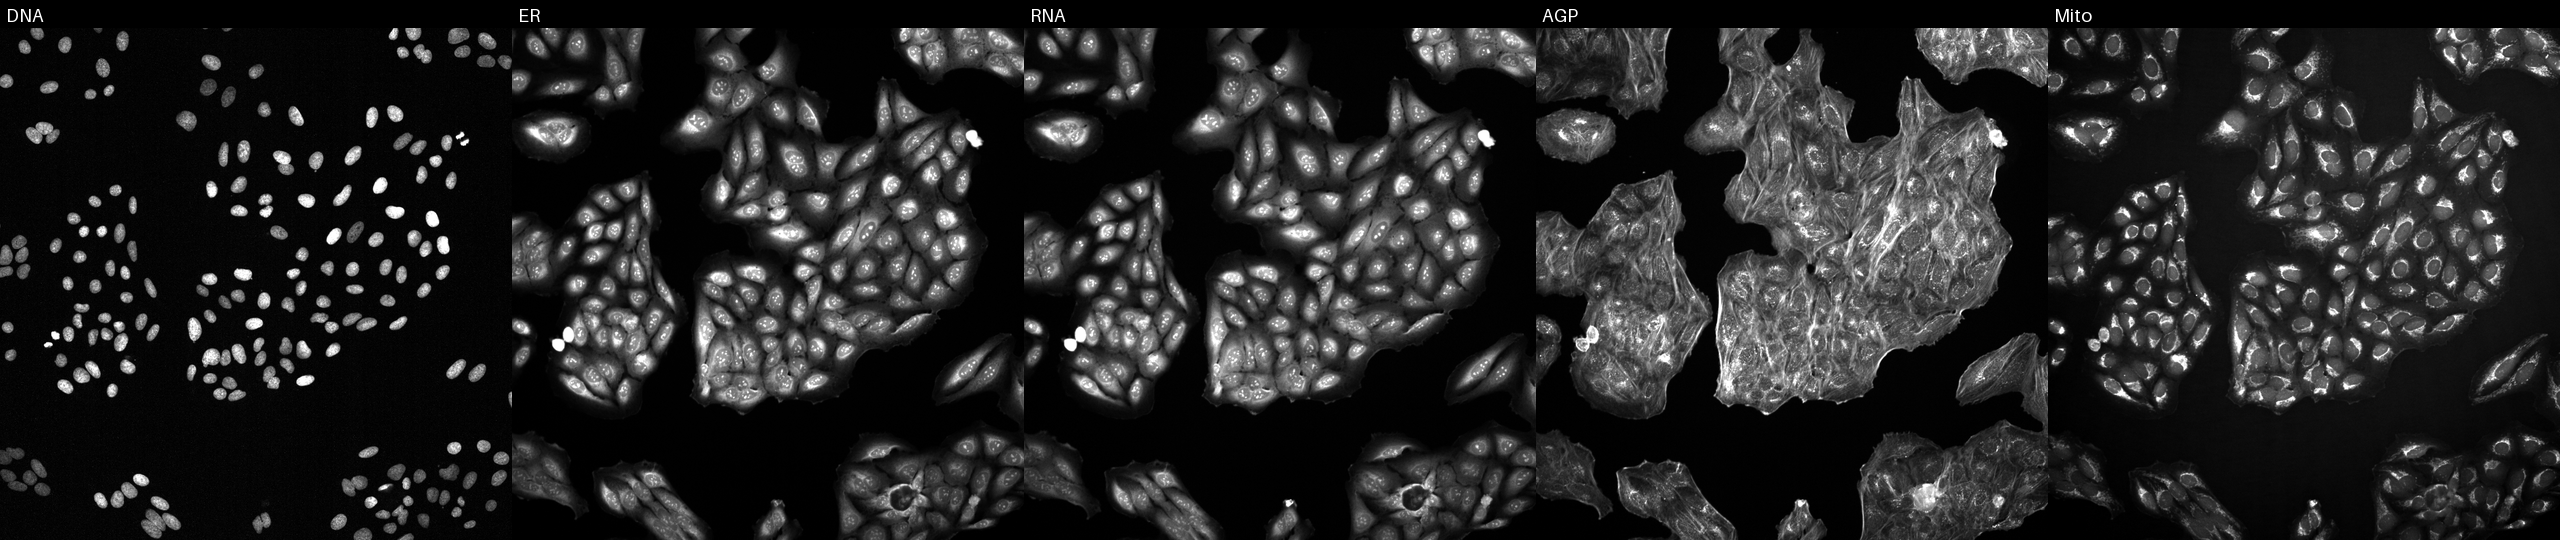
From left to right: DNA (nuclei); ER (endoplasmic reticulum); RNA (nucleoli and cytoplasmic RNA); AGP (actin cytoskeleton, Golgi, and plasma membrane); Mito (mitochondria). U2OS osteosarcoma cells exposed to a small-molecule compound [SMILES: Cc1ccc2c(C)c(C(=O)Nc3cccnc3)oc2c1]. Cell Painting assay, JUMP-CP dataset.